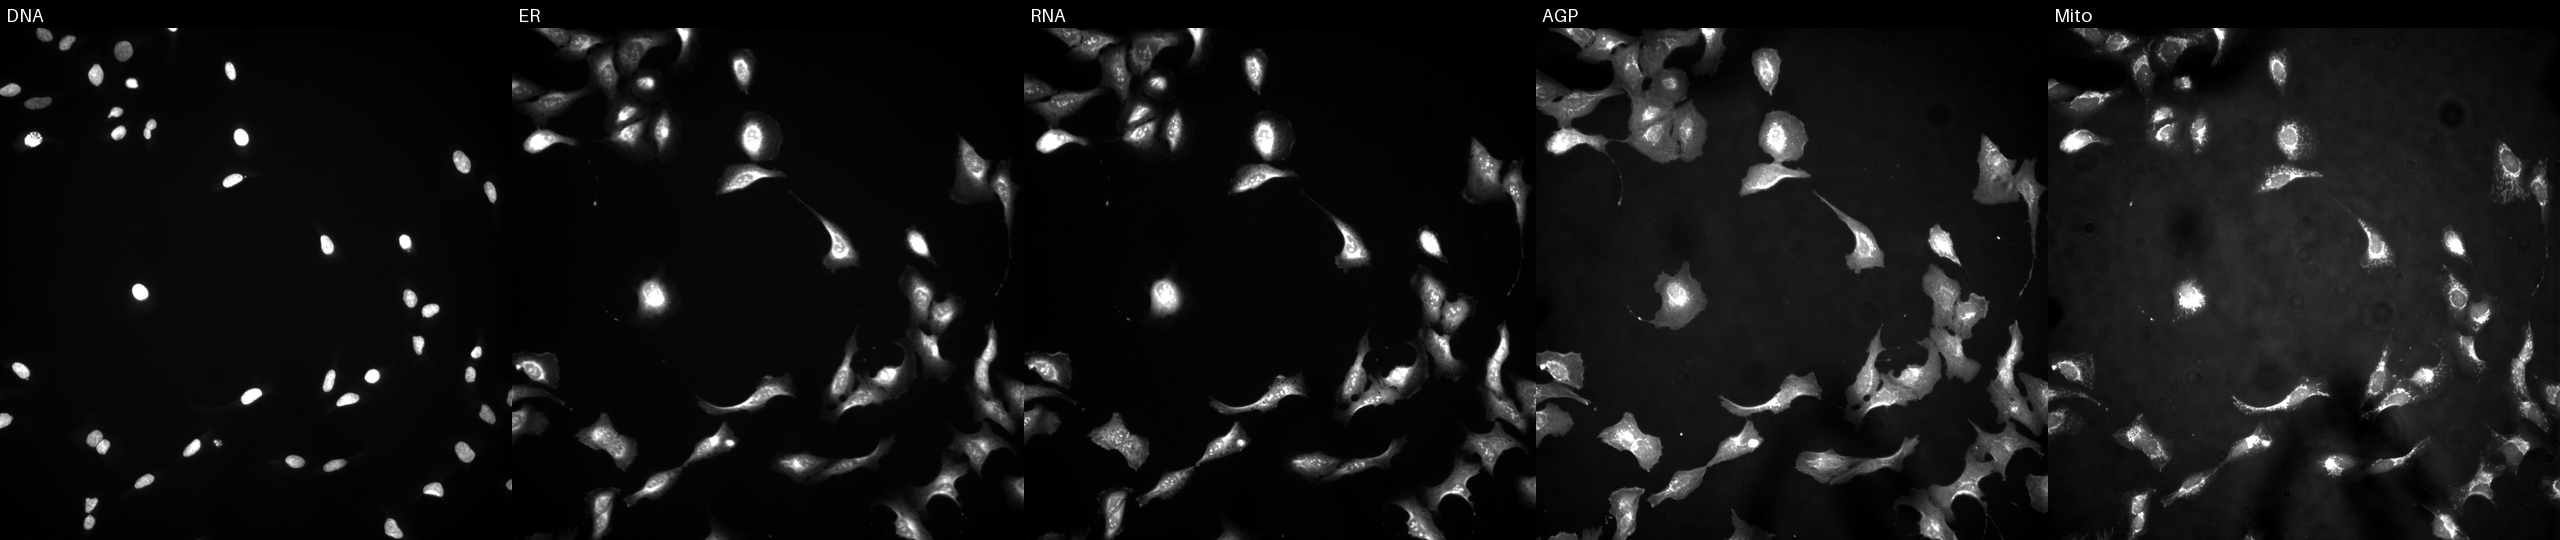
Five-channel Cell Painting image of U2OS cells overexpressing RHPN1 via ORF transduction. From left to right: Hoechst 33342, concanavalin A, SYTO 14, phalloidin and WGA, MitoTracker.